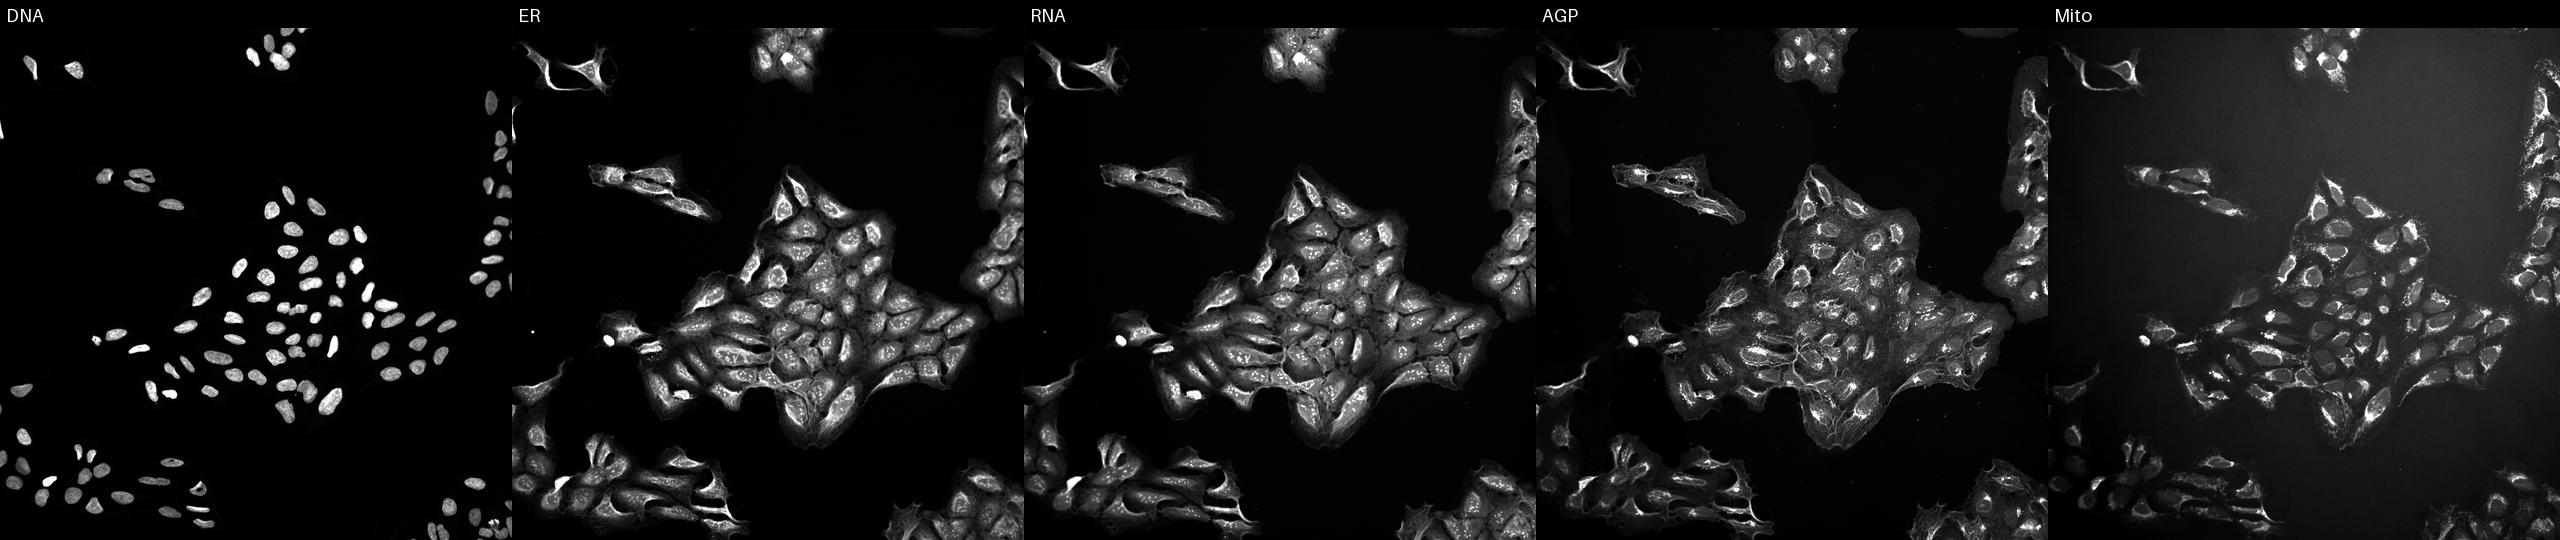
U2OS cells, Cell Painting assay, treated with DMSO vehicle only (negative control). Panels show, left to right, Hoechst 33342, concanavalin A, SYTO 14, phalloidin and WGA, MitoTracker. Each panel is percentile-stretched 16-bit fluorescence.